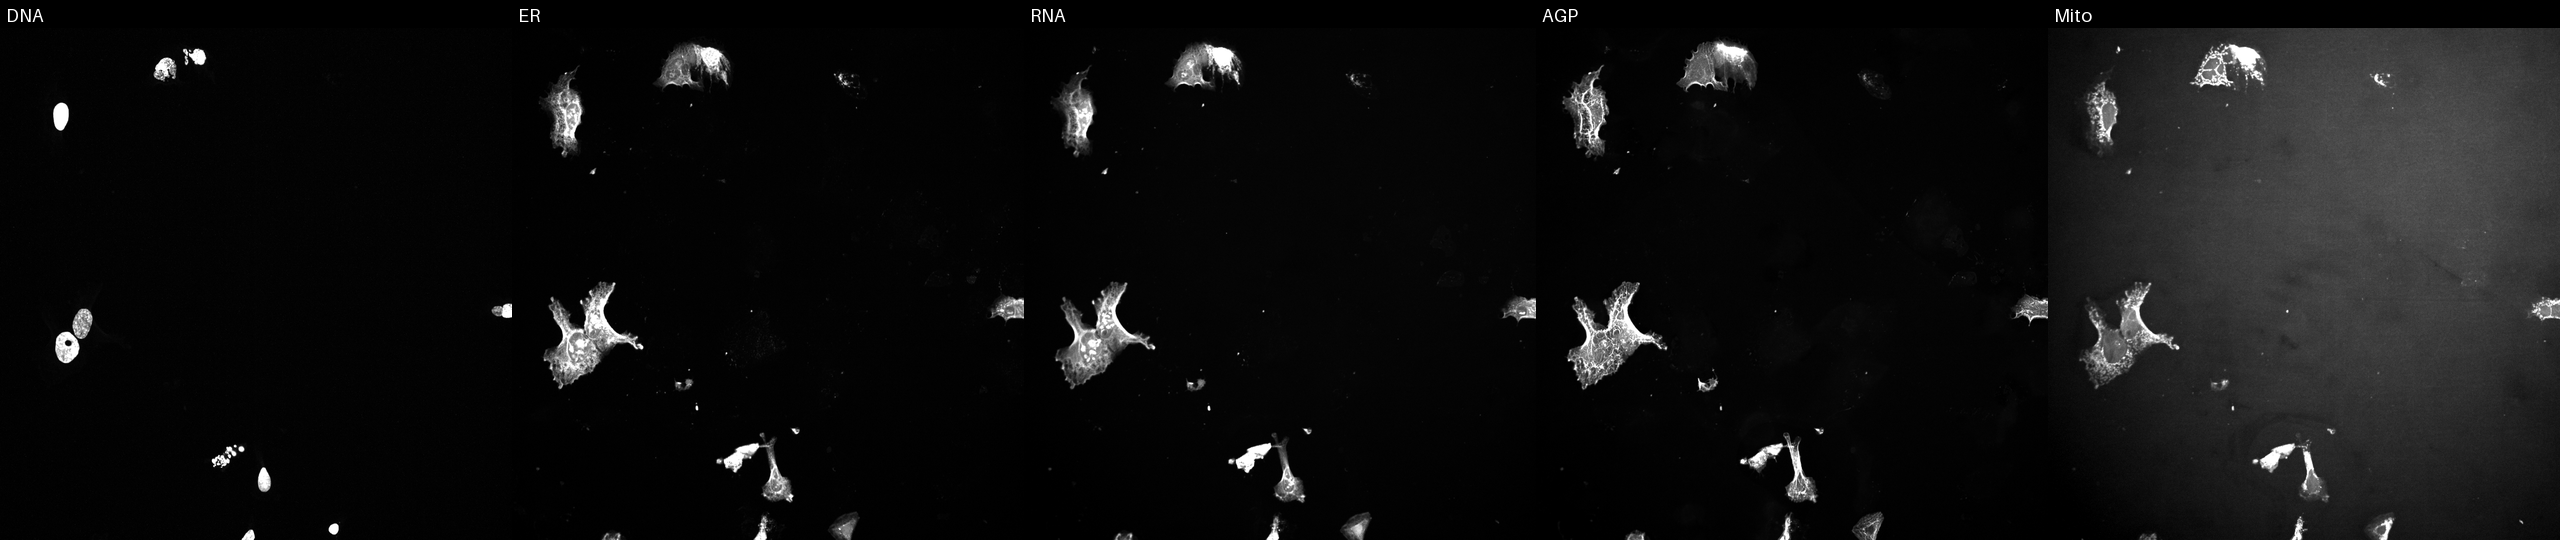
U2OS cells, Cell Painting assay, exposed to a small-molecule compound (JUMP id JCP2022_056401). From left to right: DNA, ER, RNA, AGP, and Mito. Each panel is percentile-stretched 16-bit fluorescence.